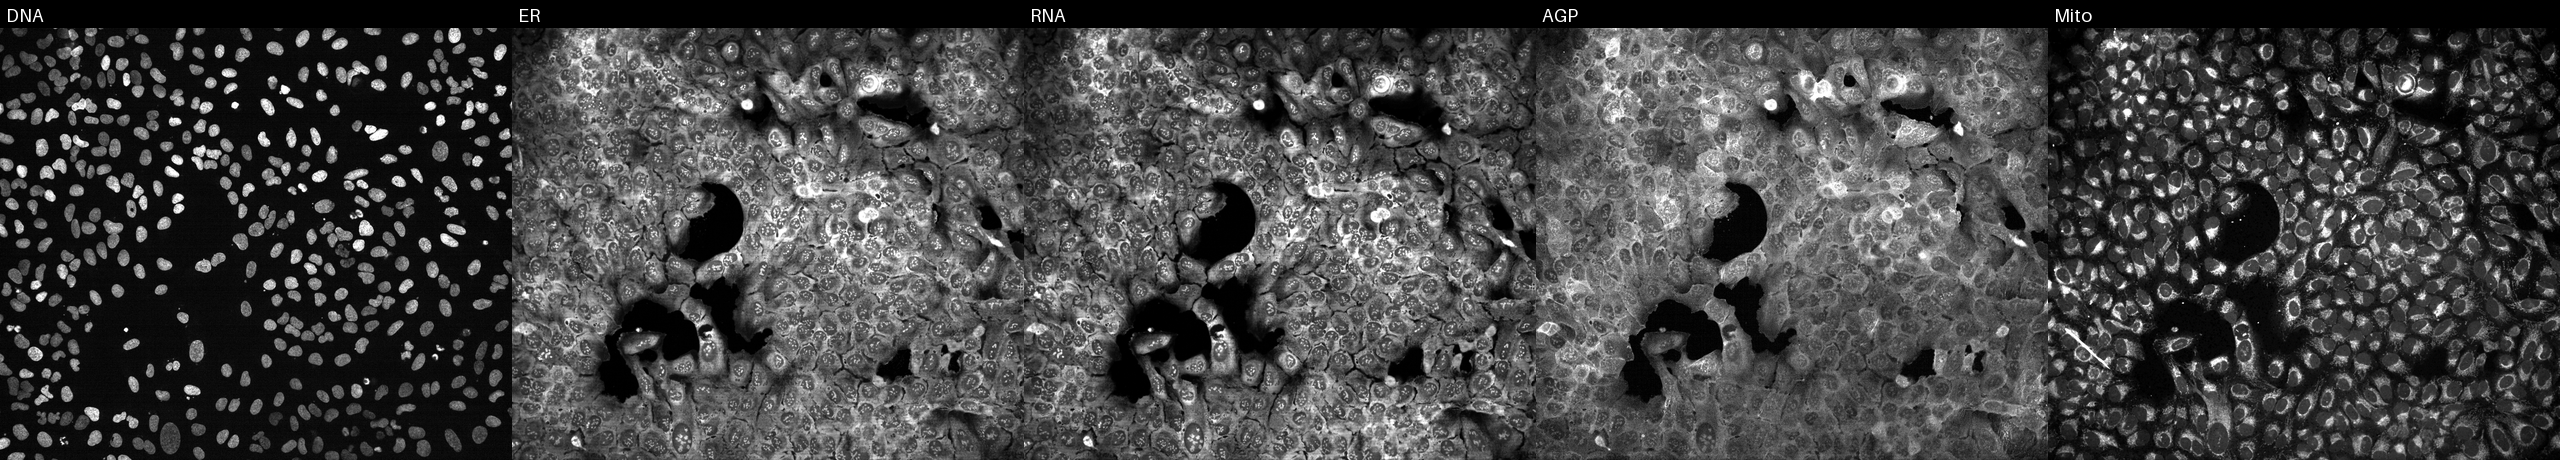
Channels (left→right): DNA, ER, RNA, AGP, and Mito. U2OS osteosarcoma cells CRISPR-edited to disrupt POLR3G (JUMP id JCP2022_805358). Cell Painting assay, JUMP-CP dataset.